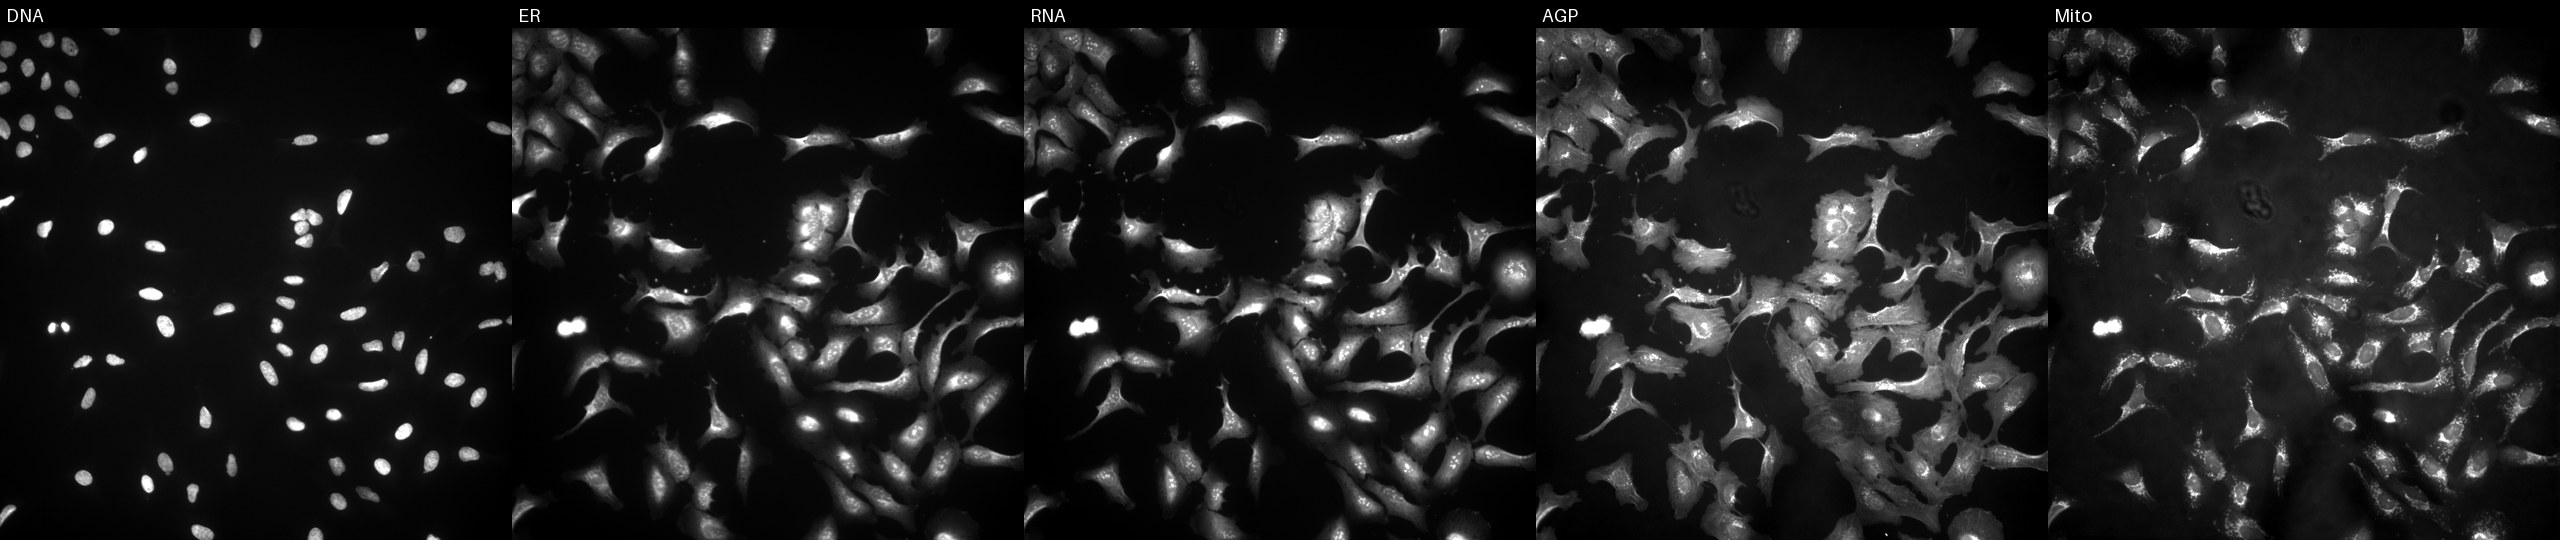
This image strip shows the five Cell Painting channels for a single field of U2OS cells with KRT15 overexpressed (ORF) (JUMP id JCP2022_900860). From left to right: Hoechst 33342, concanavalin A, SYTO 14, phalloidin and WGA, MitoTracker. Source 4, plate BR00123506, well O03.